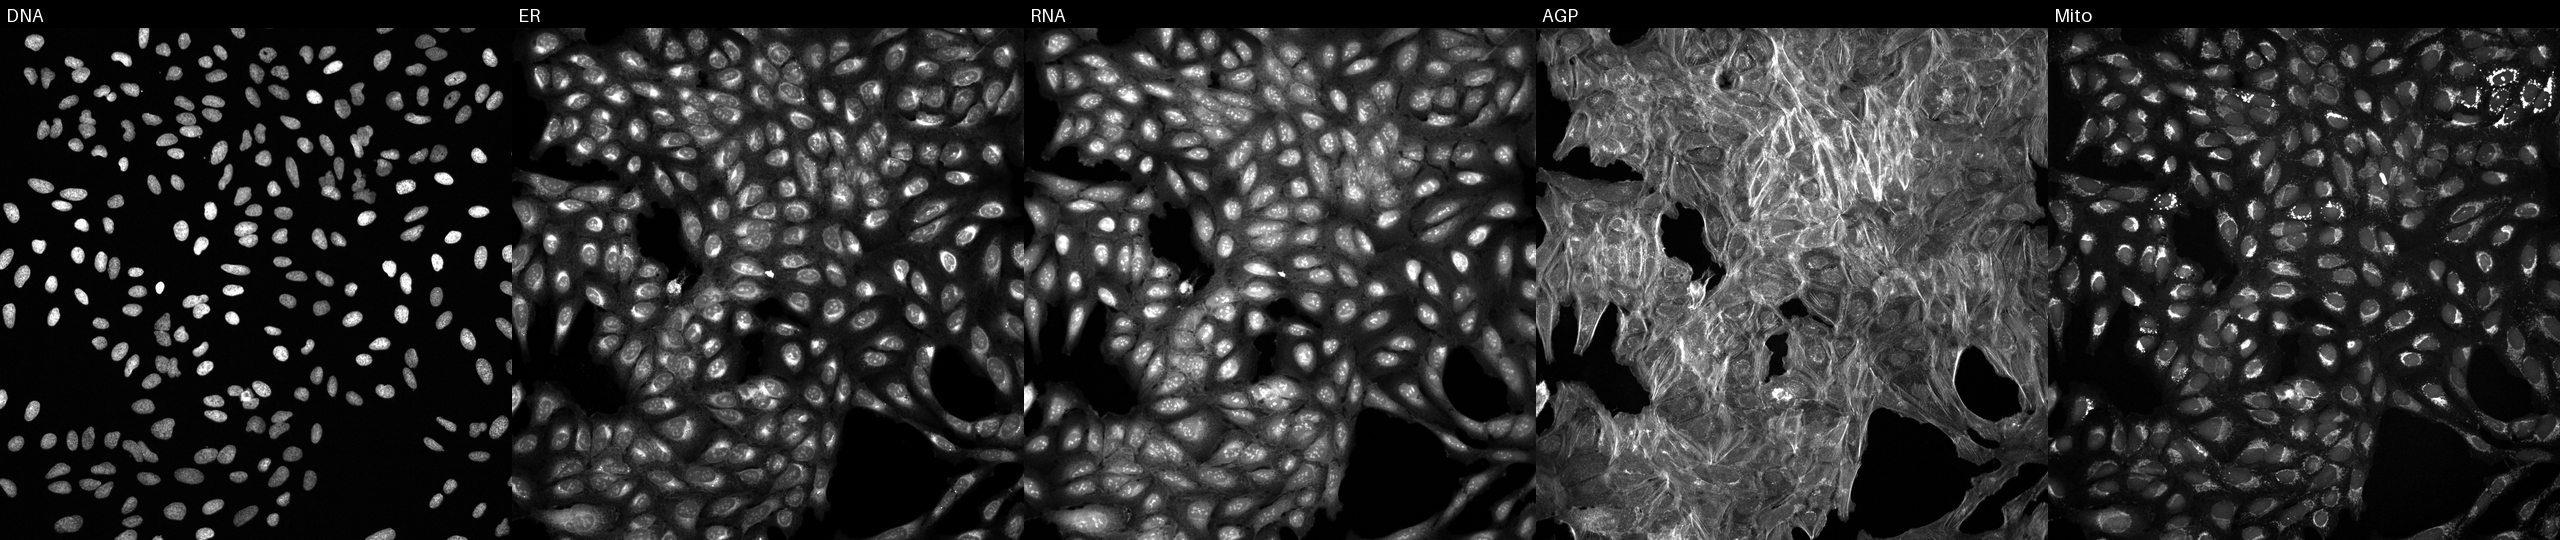
Panels show, left to right, Hoechst 33342, concanavalin A, SYTO 14, phalloidin and WGA, MitoTracker. U2OS osteosarcoma cells exposed to DMSO alone as a negative control. Cell Painting assay, JUMP-CP dataset.